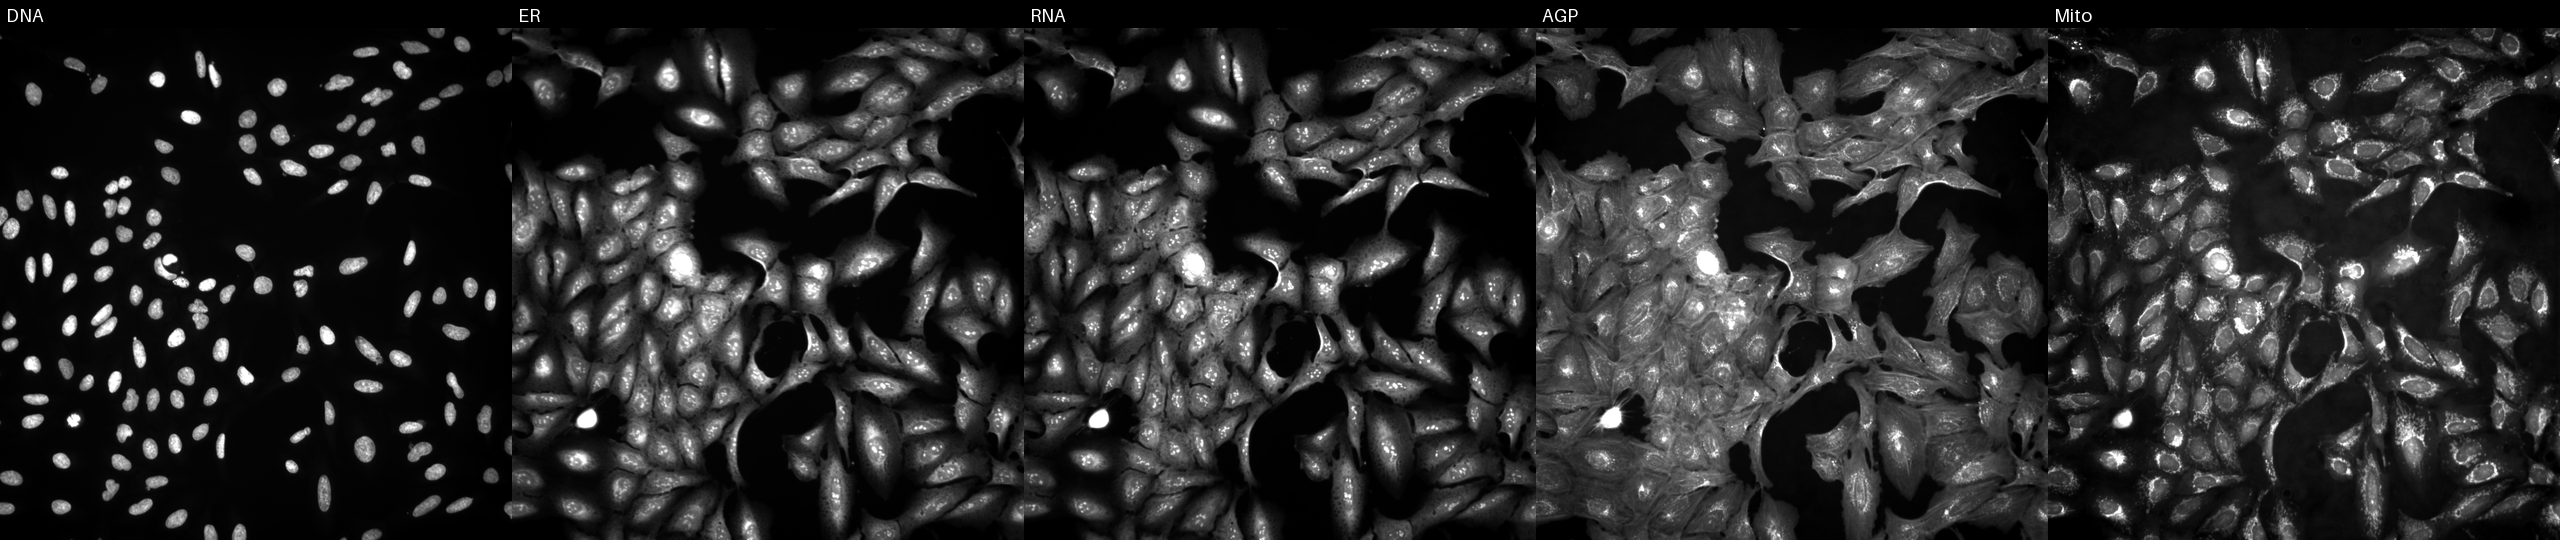
U2OS cells, Cell Painting assay, transduced with an ORF construct for PAK3. From left to right: DNA, ER, RNA, AGP, and Mito. Each panel is percentile-stretched 16-bit fluorescence. Source 4, plate BR00123945, well B05.